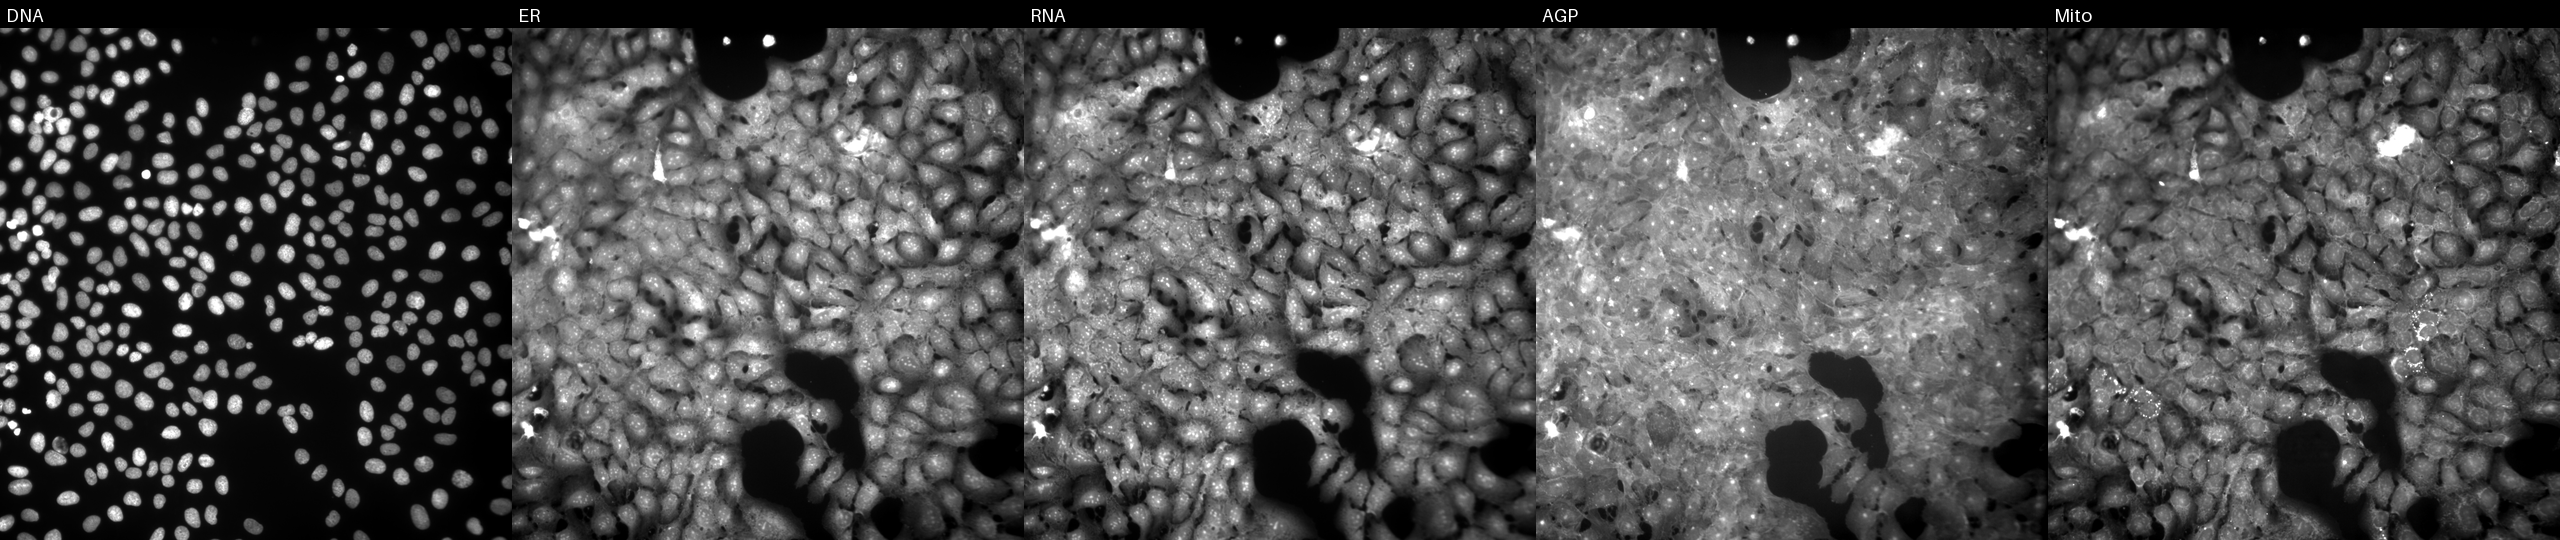
U2OS cells, Cell Painting assay, treated with FK-866 (positive-control compound) (JUMP id JCP2022_046054). The five panels, left to right, show DNA (nuclei); ER (endoplasmic reticulum); RNA (nucleoli and cytoplasmic RNA); AGP (actin cytoskeleton, Golgi, and plasma membrane); Mito (mitochondria). Each panel is percentile-stretched 16-bit fluorescence.